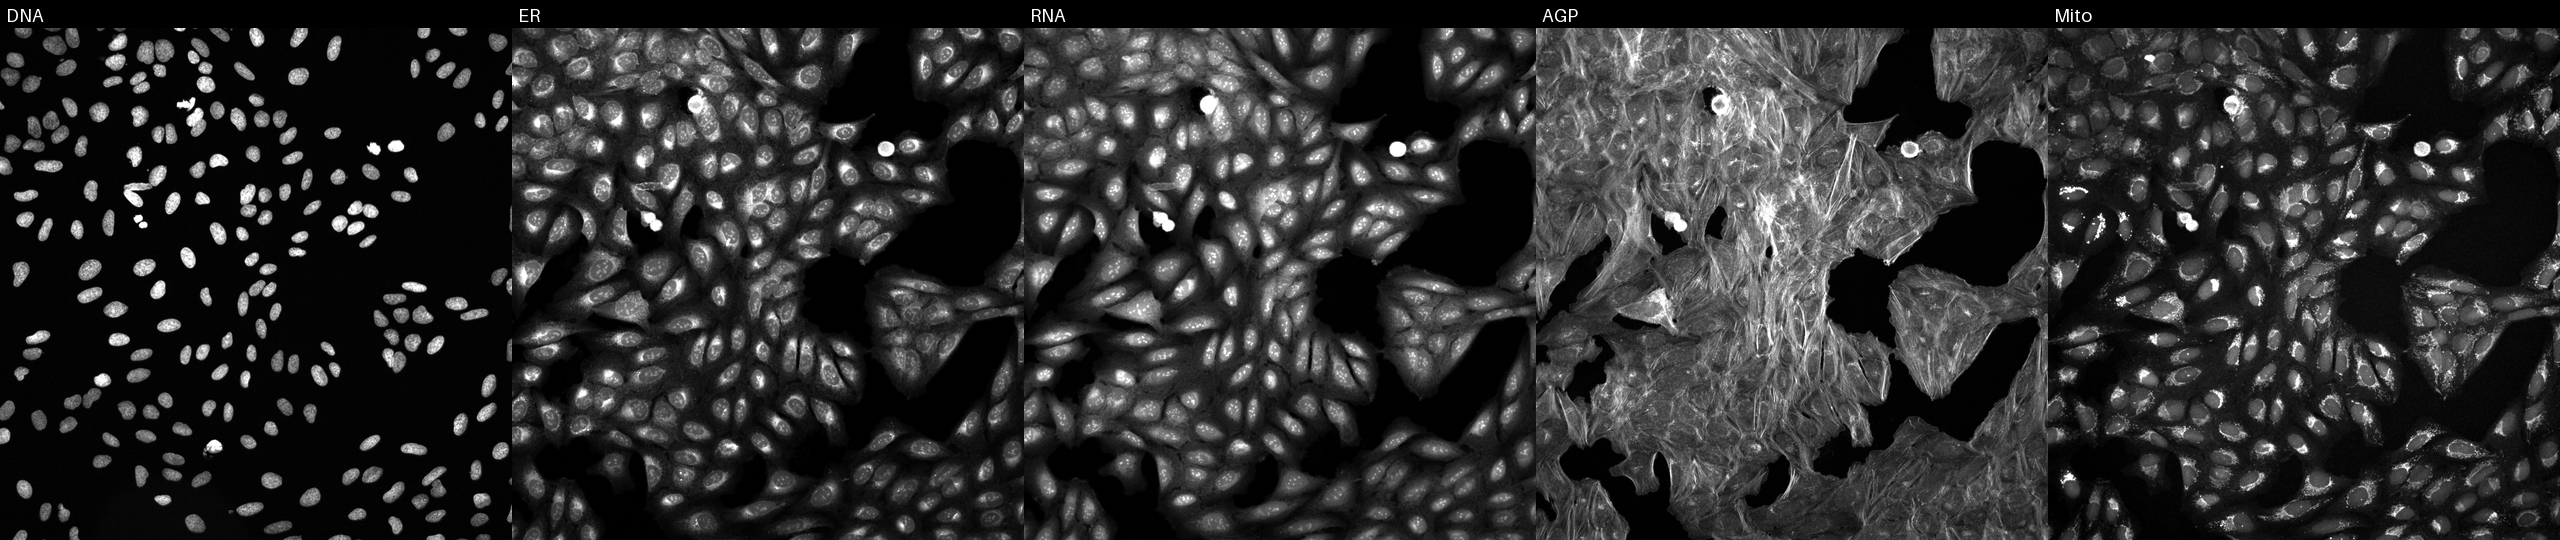
This image strip shows the five Cell Painting channels for a single field of U2OS cells perturbed with a small-molecule compound (JUMP id JCP2022_002118). The five panels, left to right, show DNA (nuclei); ER (endoplasmic reticulum); RNA (nucleoli and cytoplasmic RNA); AGP (actin cytoskeleton, Golgi, and plasma membrane); Mito (mitochondria).